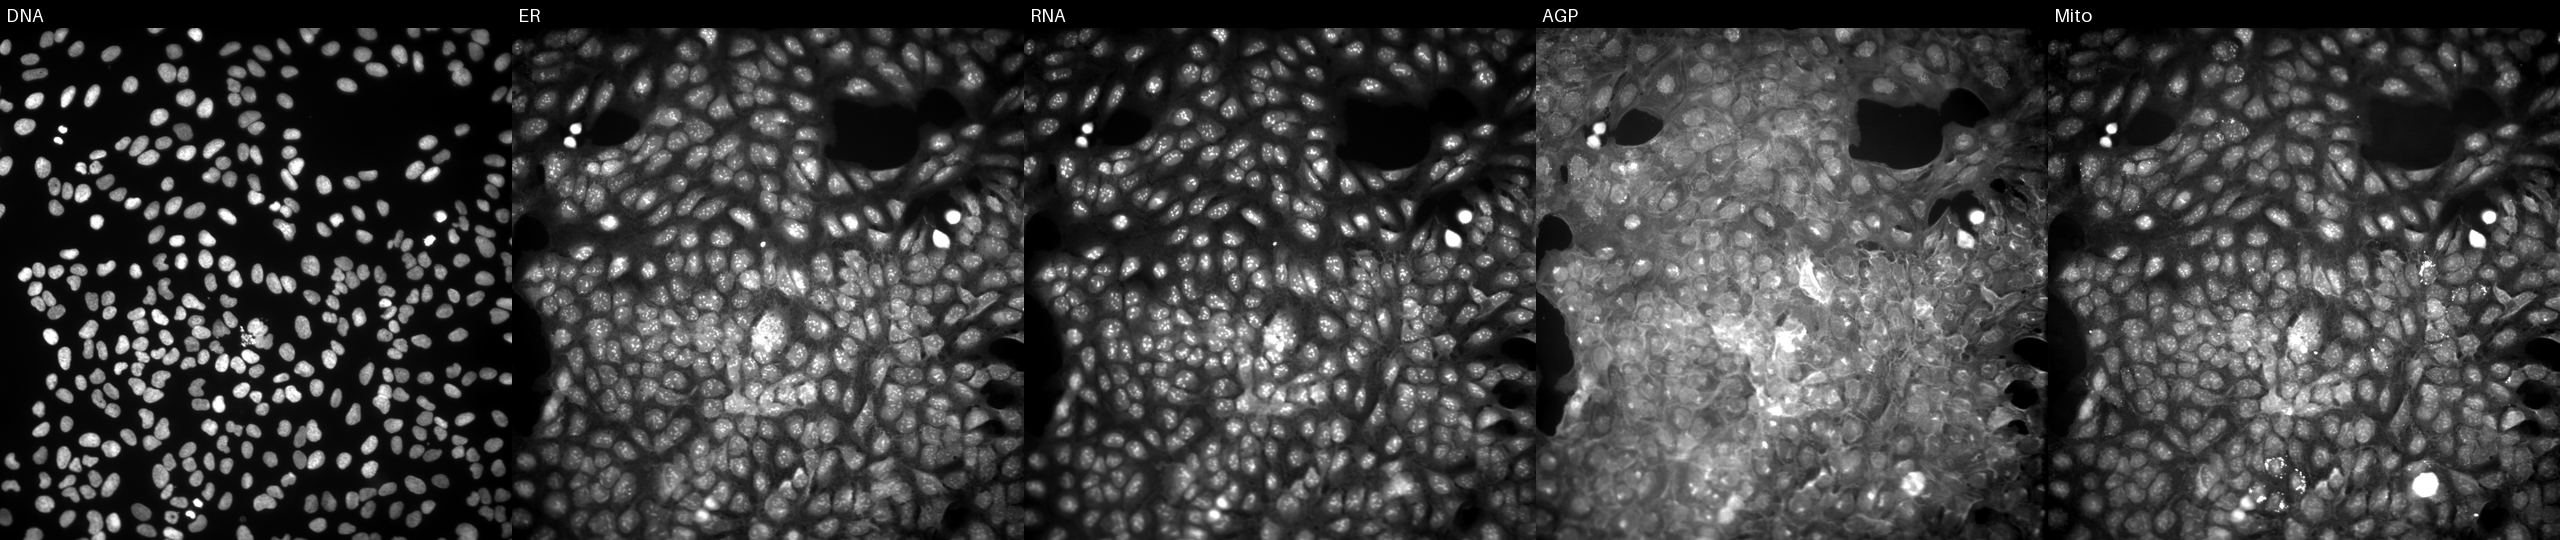
High-content fluorescence microscopy (Cell Painting). Cell line: U2OS. Perturbation: perturbed with a small-molecule compound. The five panels, left to right, show Hoechst 33342, concanavalin A, SYTO 14, phalloidin and WGA, MitoTracker.